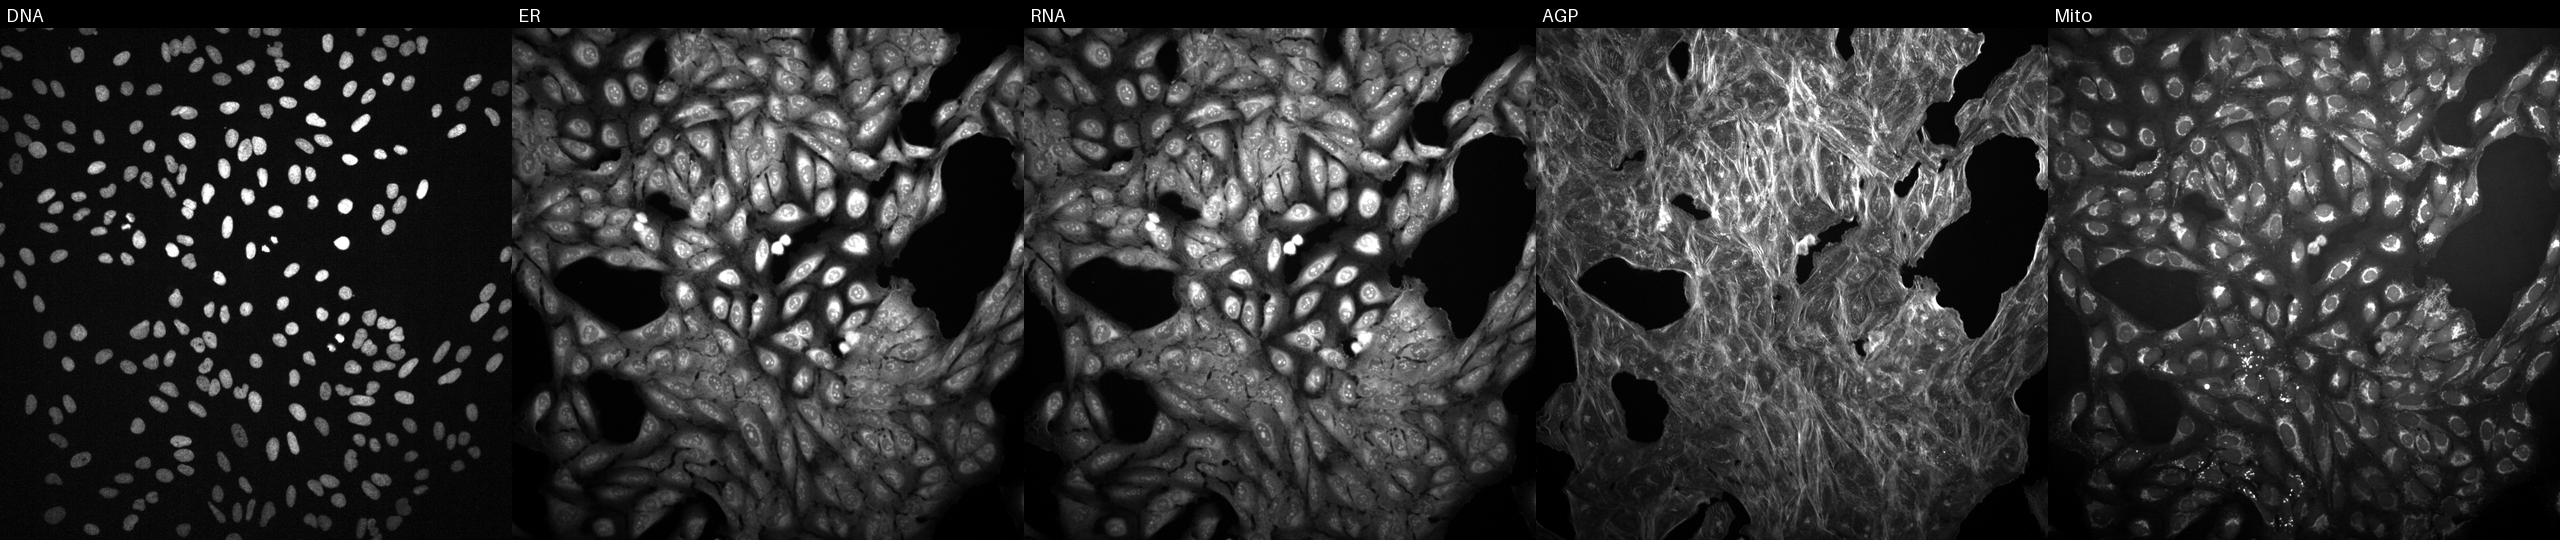
High-content fluorescence microscopy (Cell Painting). Cell line: U2OS. Perturbation: exposed to a small-molecule compound [SMILES: O=C(O)CC(O)(CC(=O)O)C(=O)O] (JUMP id JCP2022_046524). Panels show, left to right, DNA (nuclei); ER (endoplasmic reticulum); RNA (nucleoli and cytoplasmic RNA); AGP (actin cytoskeleton, Golgi, and plasma membrane); Mito (mitochondria).